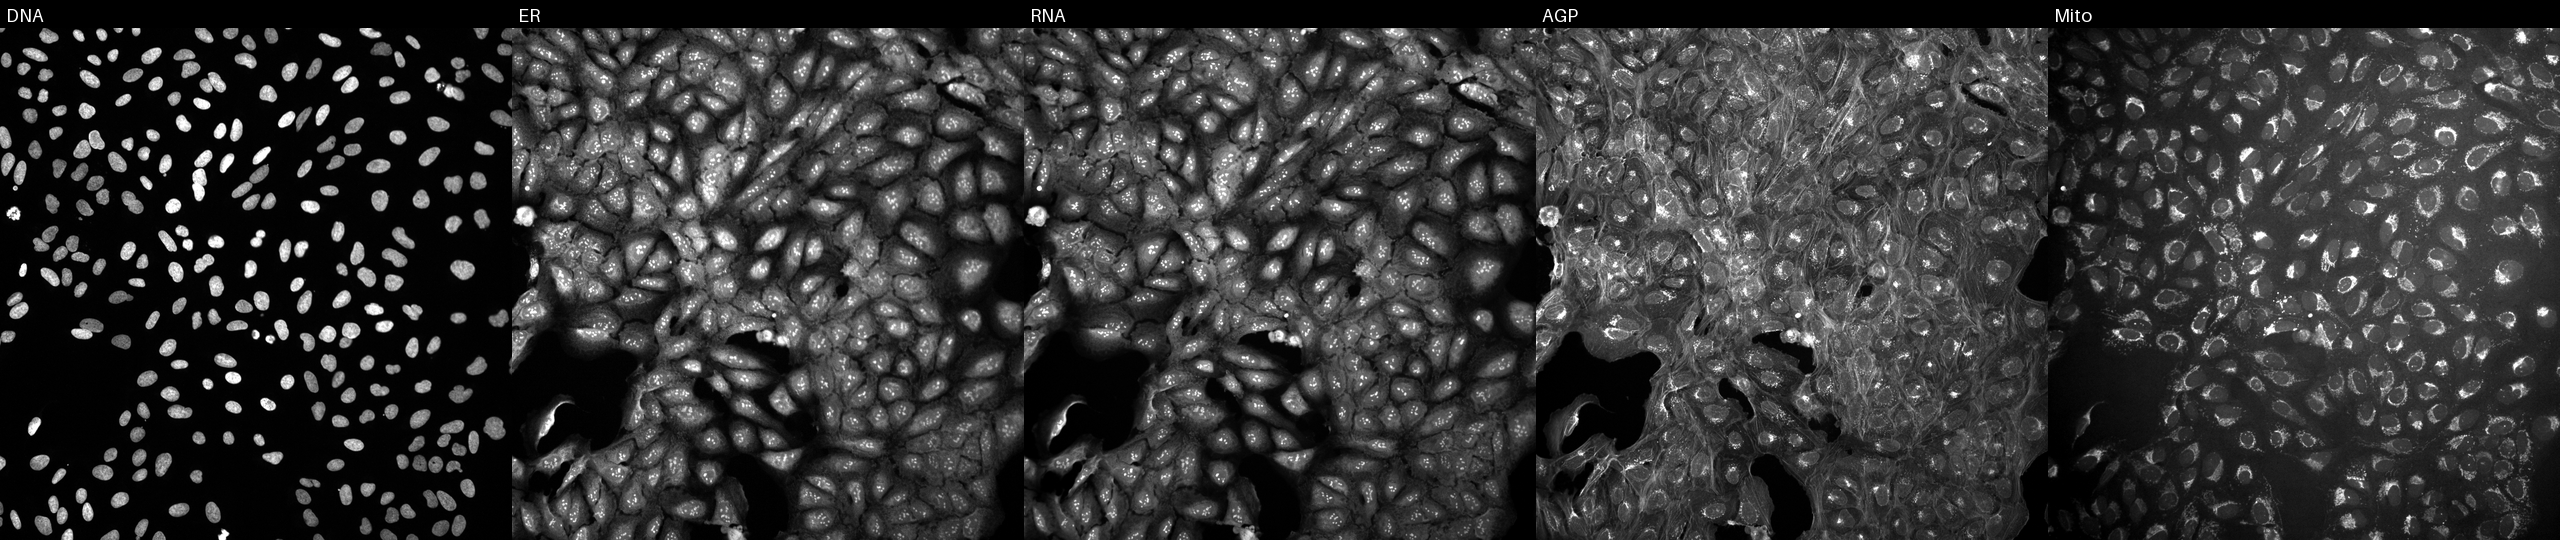
Channels (left→right): DNA, ER, RNA, AGP, and Mito. U2OS osteosarcoma cells untreated (empty-well control). Cell Painting assay, JUMP-CP dataset.